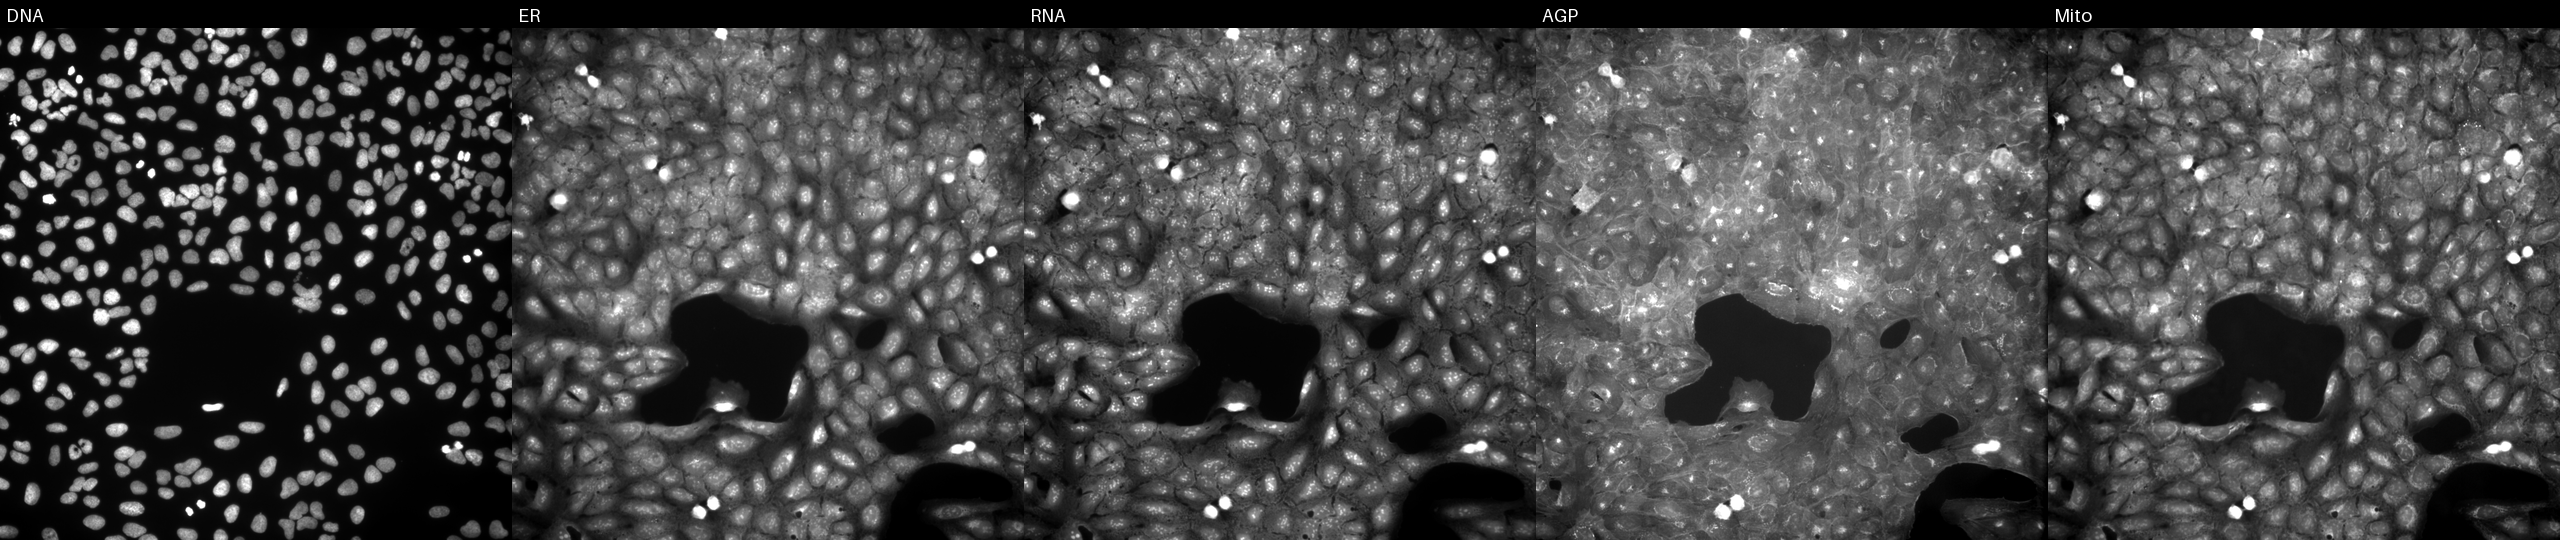
Five-channel Cell Painting image of U2OS cells treated with a small-molecule compound (InChIKey BEGHBZIOVHCEFJ-UHFFFAOYSA-N). Panels show, left to right, Hoechst 33342, concanavalin A, SYTO 14, phalloidin and WGA, MitoTracker. Source 9, plate GR00003381, well I36.